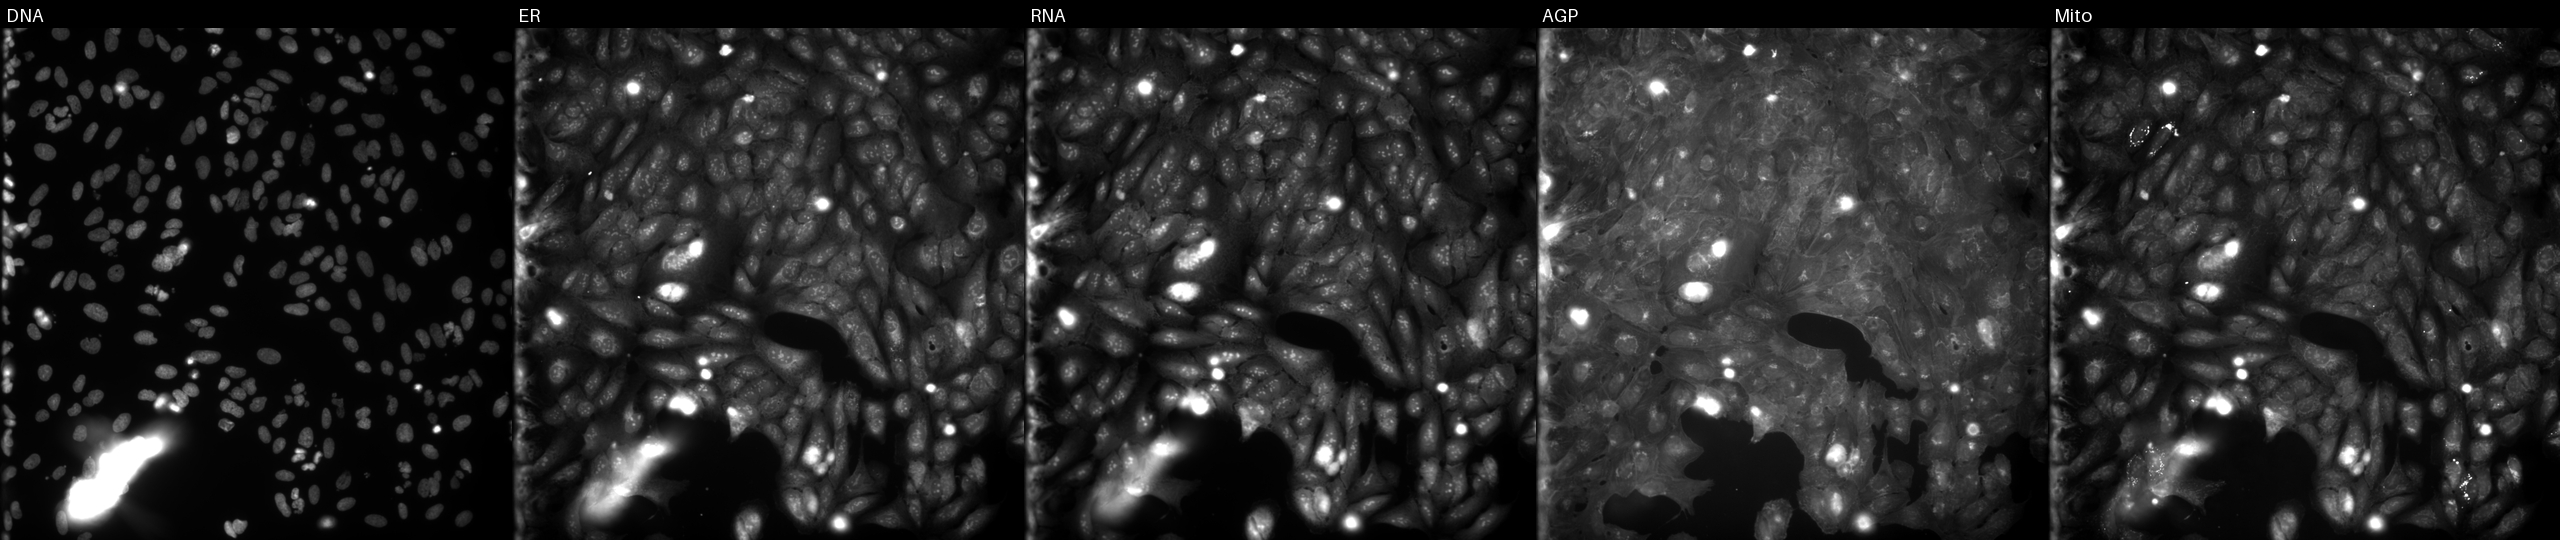
This image strip shows the five Cell Painting channels for a single field of U2OS cells exposed to a small-molecule compound (InChIKey USWHKLQXSJCKDL-UHFFFAOYSA-N) (JUMP id JCP2022_091316). The five panels, left to right, show DNA (nuclei); ER (endoplasmic reticulum); RNA (nucleoli and cytoplasmic RNA); AGP (actin cytoskeleton, Golgi, and plasma membrane); Mito (mitochondria).